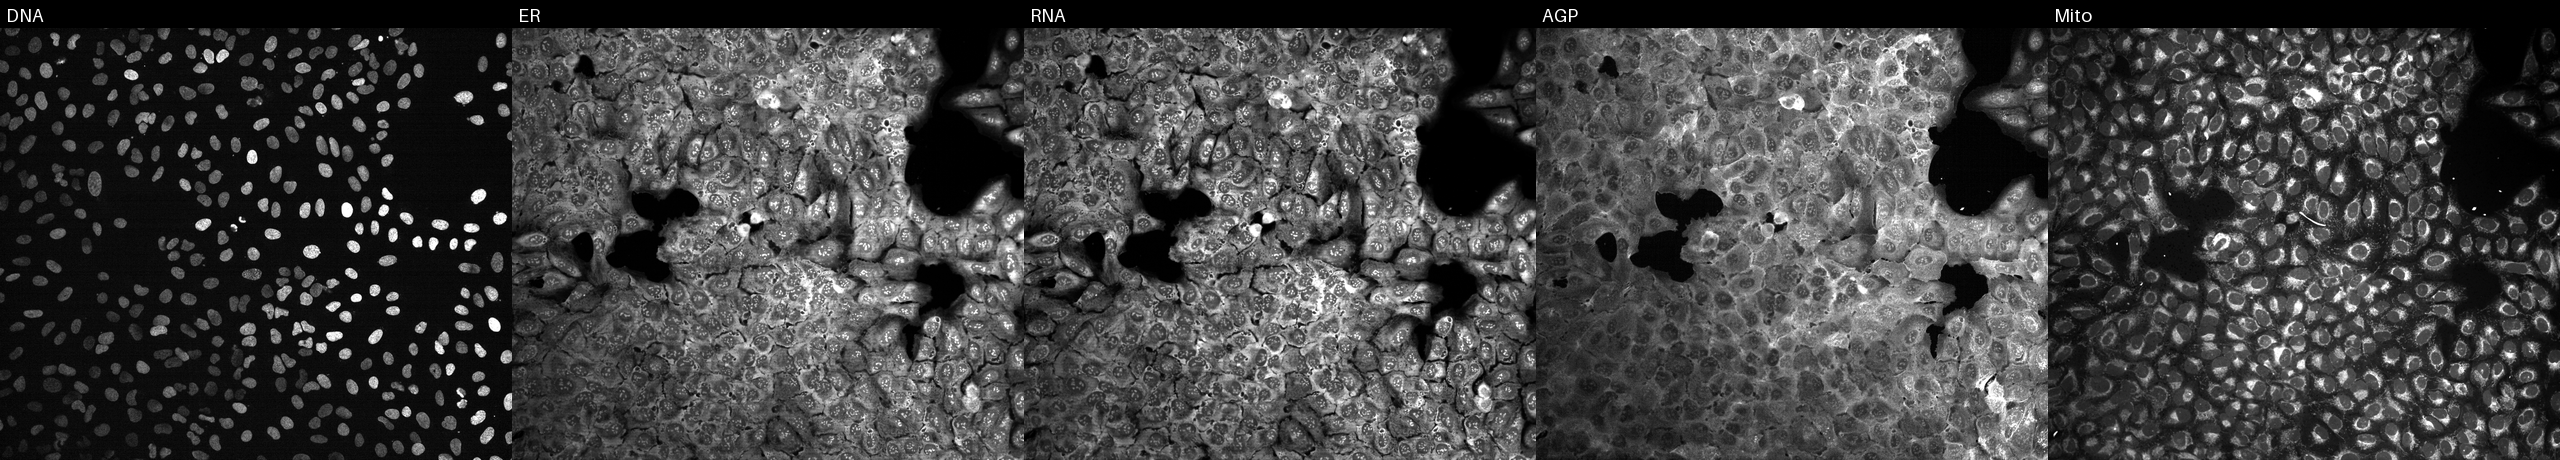
This image strip shows the five Cell Painting channels for a single field of U2OS cells following CRISPR knockout of TNKS. Panels show, left to right, Hoechst 33342, concanavalin A, SYTO 14, phalloidin and WGA, MitoTracker. Source 13, plate CP-CC9-R3-01, well A10.